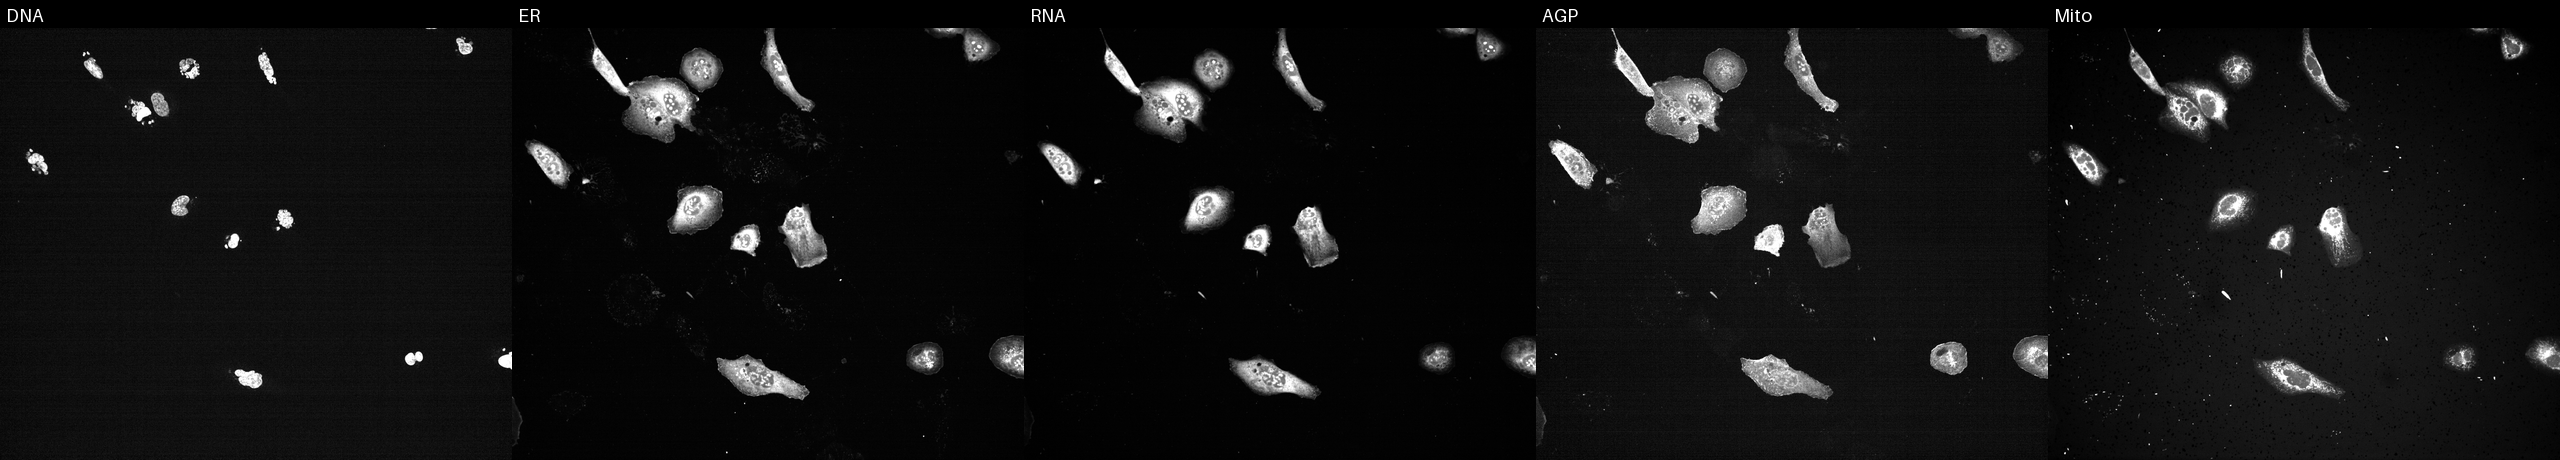
This image strip shows the five Cell Painting channels for a single field of U2OS cells with PLK1 knocked out by CRISPR (positive control). Panels show, left to right, DNA (nuclei); ER (endoplasmic reticulum); RNA (nucleoli and cytoplasmic RNA); AGP (actin cytoskeleton, Golgi, and plasma membrane); Mito (mitochondria).